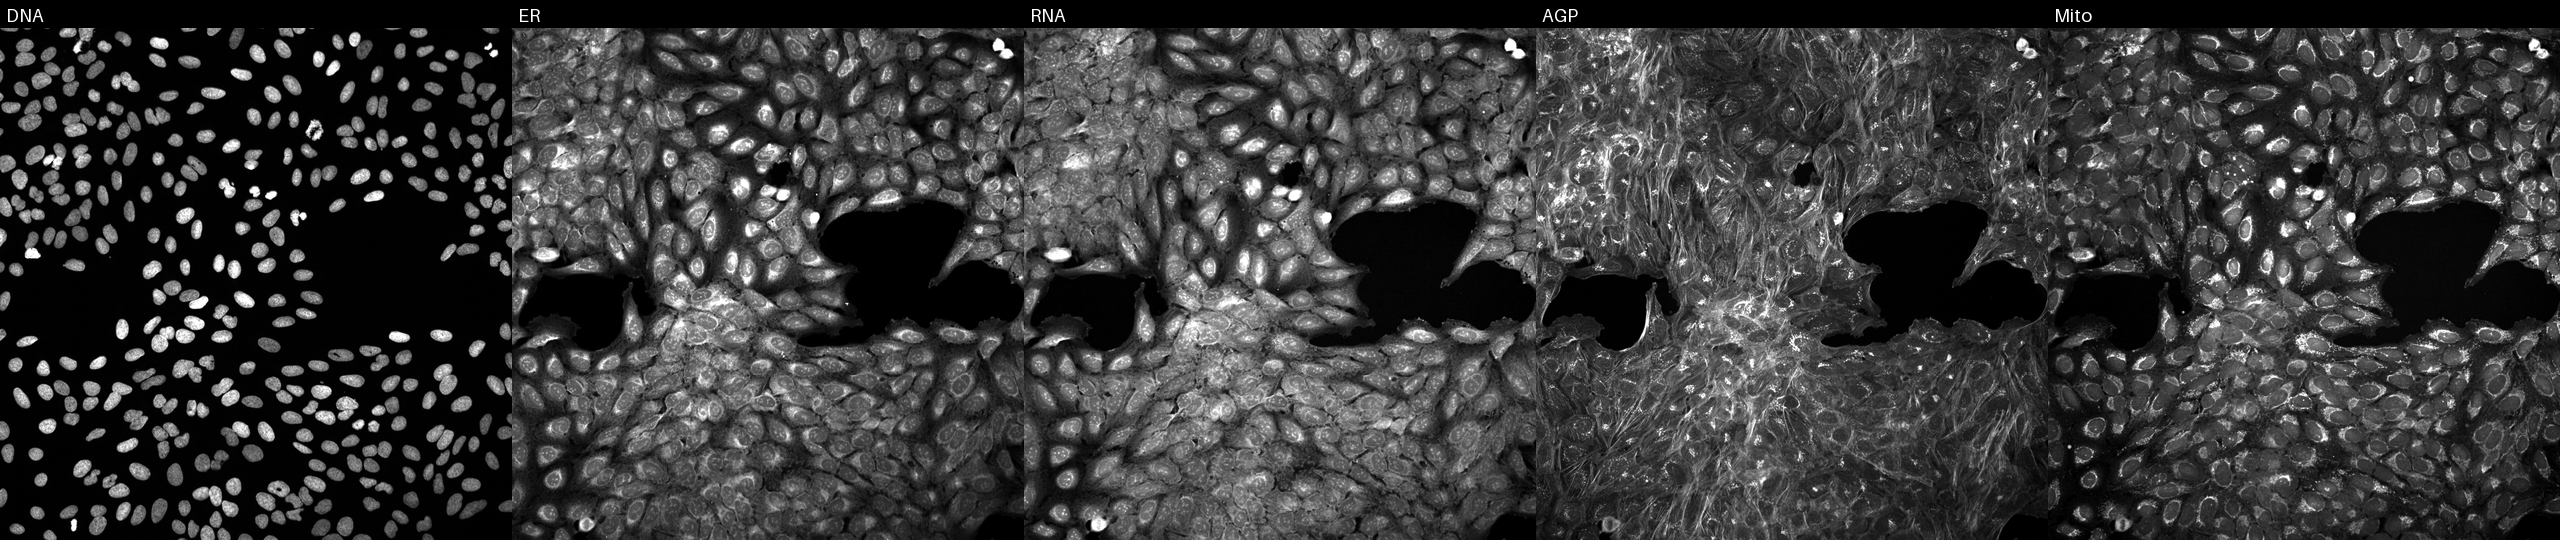
The five panels, left to right, show DNA, ER, RNA, AGP, and Mito. U2OS osteosarcoma cells exposed to the positive-control compound dexamethasone (JUMP id JCP2022_025848). Cell Painting assay, JUMP-CP dataset.